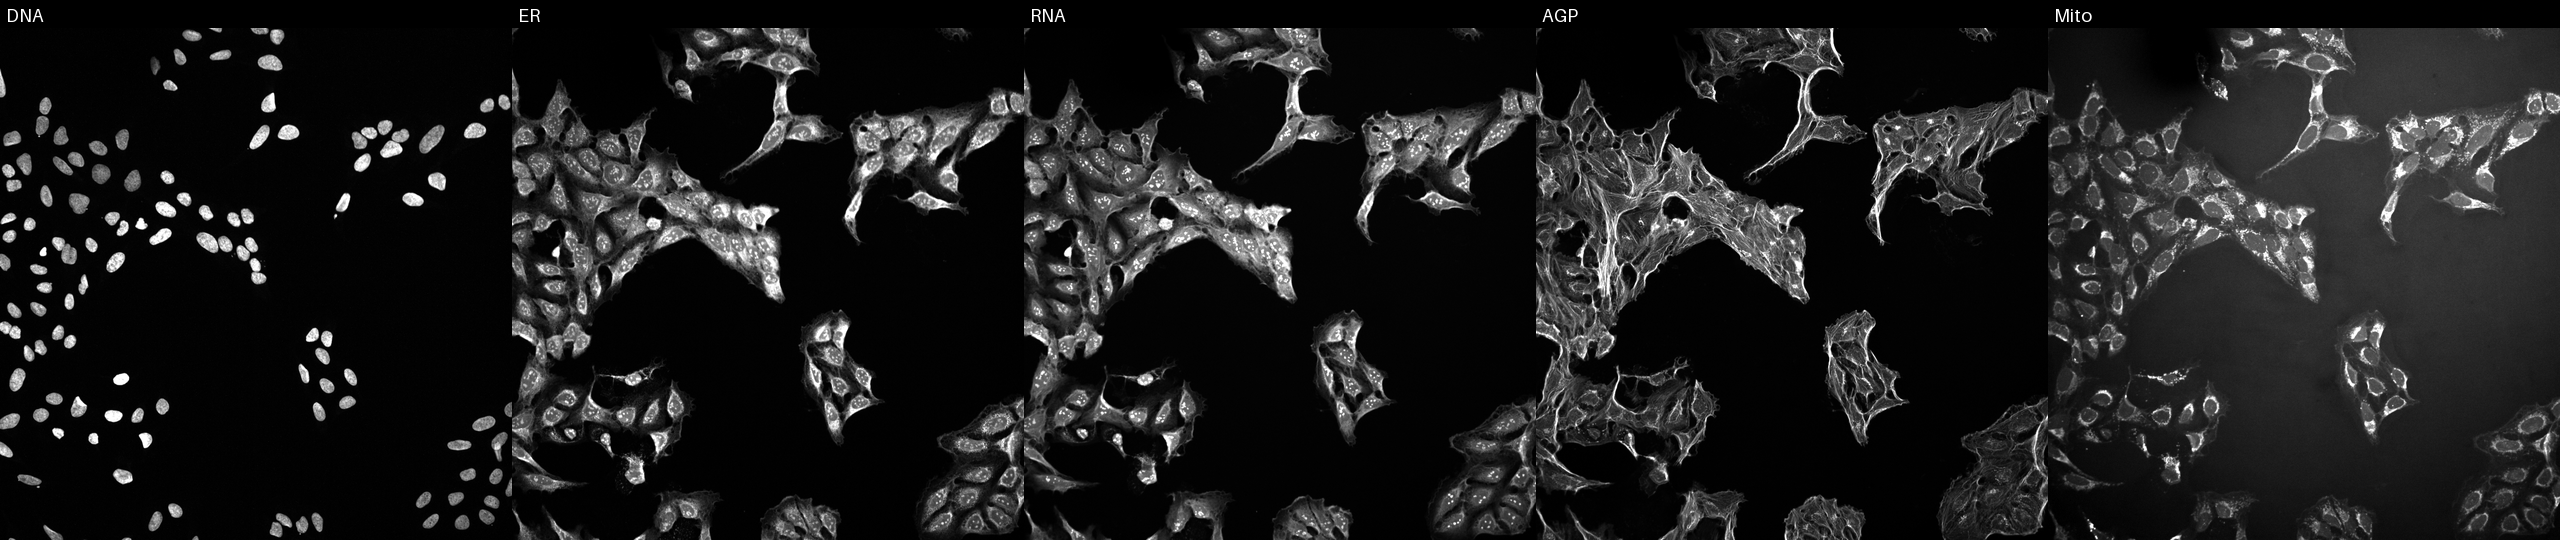
JUMP Cell Painting — TARGET2 plate. U2OS cells exposed to a small-molecule compound (InChIKey SNICXCGAKADSCV-UHFFFAOYSA-N). Panels show, left to right, Hoechst 33342, concanavalin A, SYTO 14, phalloidin and WGA, MitoTracker. Source 10, plate Dest210726-160150, well P02.